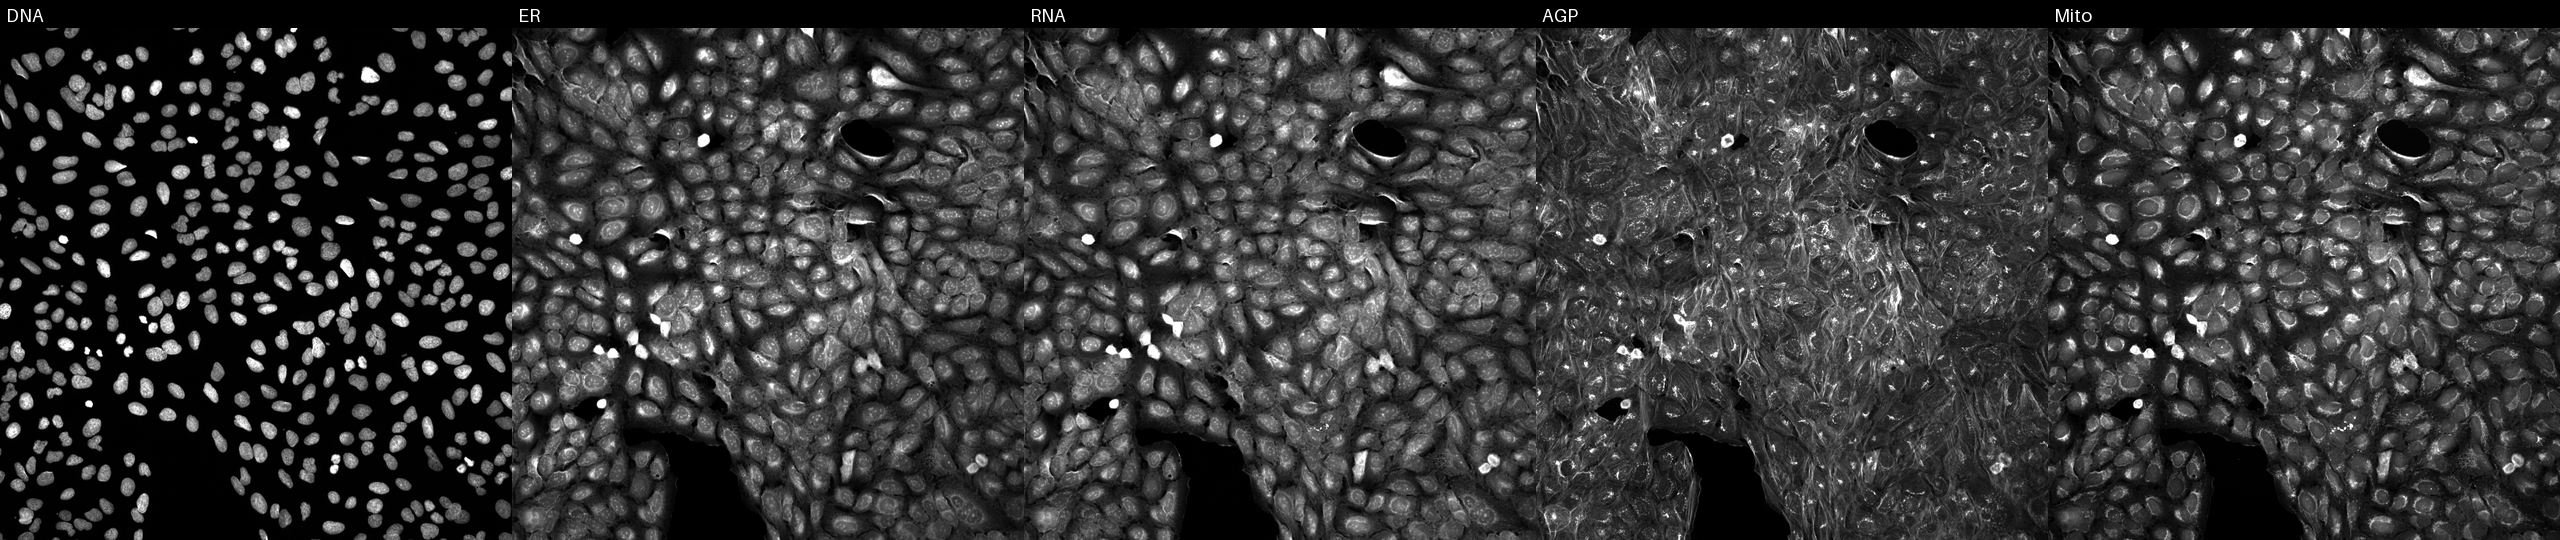
Five-channel Cell Painting image of U2OS cells exposed to a small-molecule compound [SMILES: O=C(NC1CCc2nccn2C1)c1cccc(OCC2CCCO2)c1] (JUMP id JCP2022_013973). The five panels, left to right, show DNA (nuclei); ER (endoplasmic reticulum); RNA (nucleoli and cytoplasmic RNA); AGP (actin cytoskeleton, Golgi, and plasma membrane); Mito (mitochondria). Source 5, plate APTJUM106, well I14.